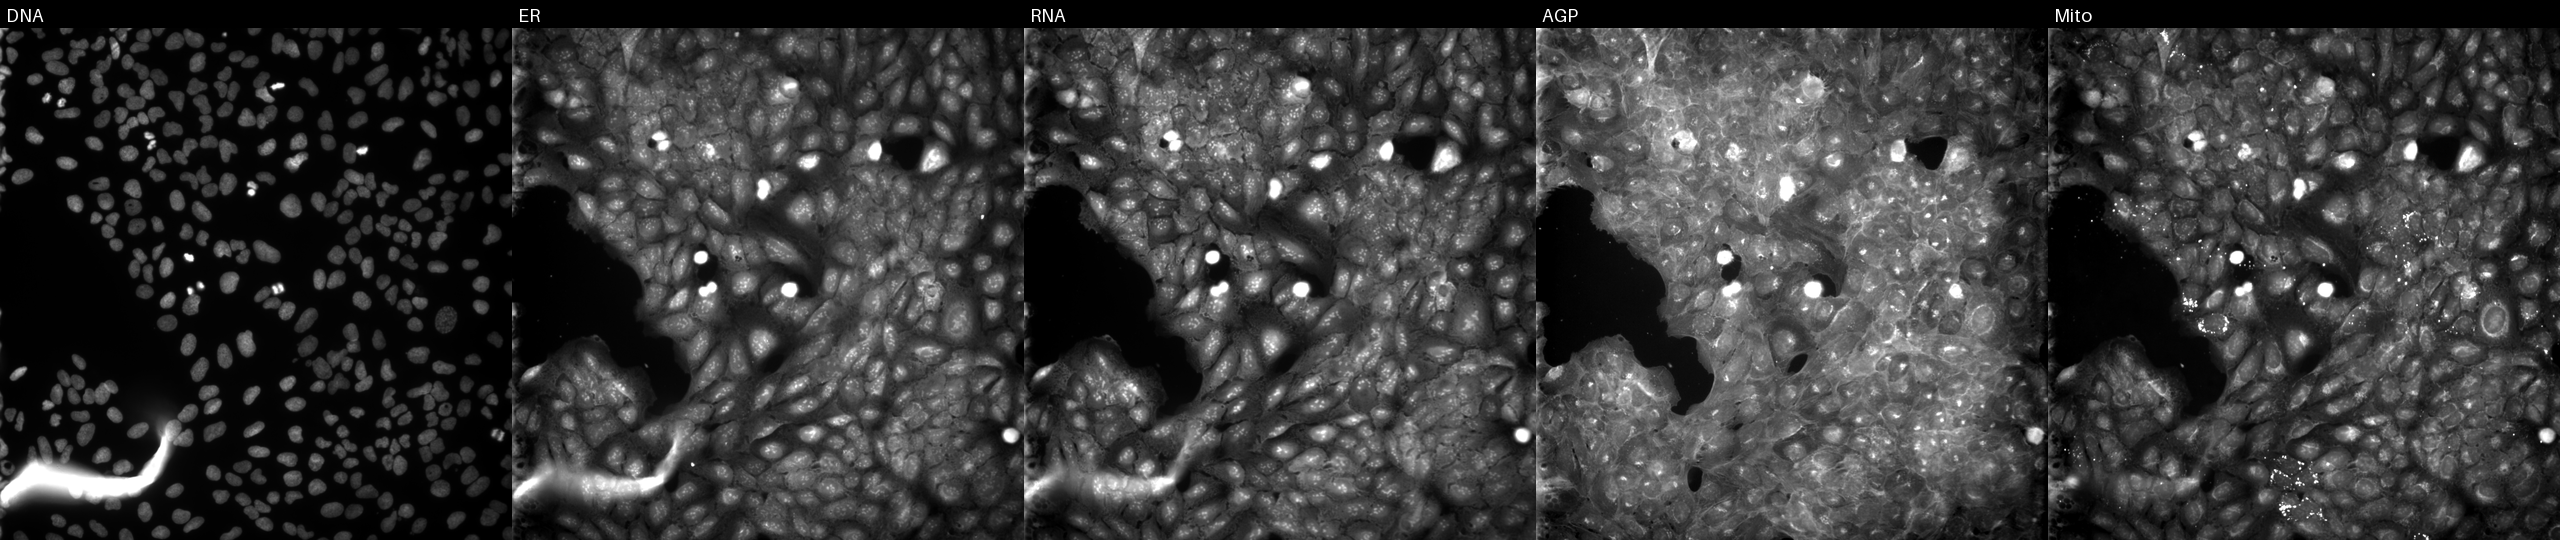
JUMP Cell Painting — COMPOUND plate. U2OS cells treated with a small-molecule compound (InChIKey CSKHWXZLDXSYSP-UHFFFAOYSA-N) (JUMP id JCP2022_013148). Channels (left→right): DNA (nuclei); ER (endoplasmic reticulum); RNA (nucleoli and cytoplasmic RNA); AGP (actin cytoskeleton, Golgi, and plasma membrane); Mito (mitochondria). Source 9, plate GR00003381, well E21.